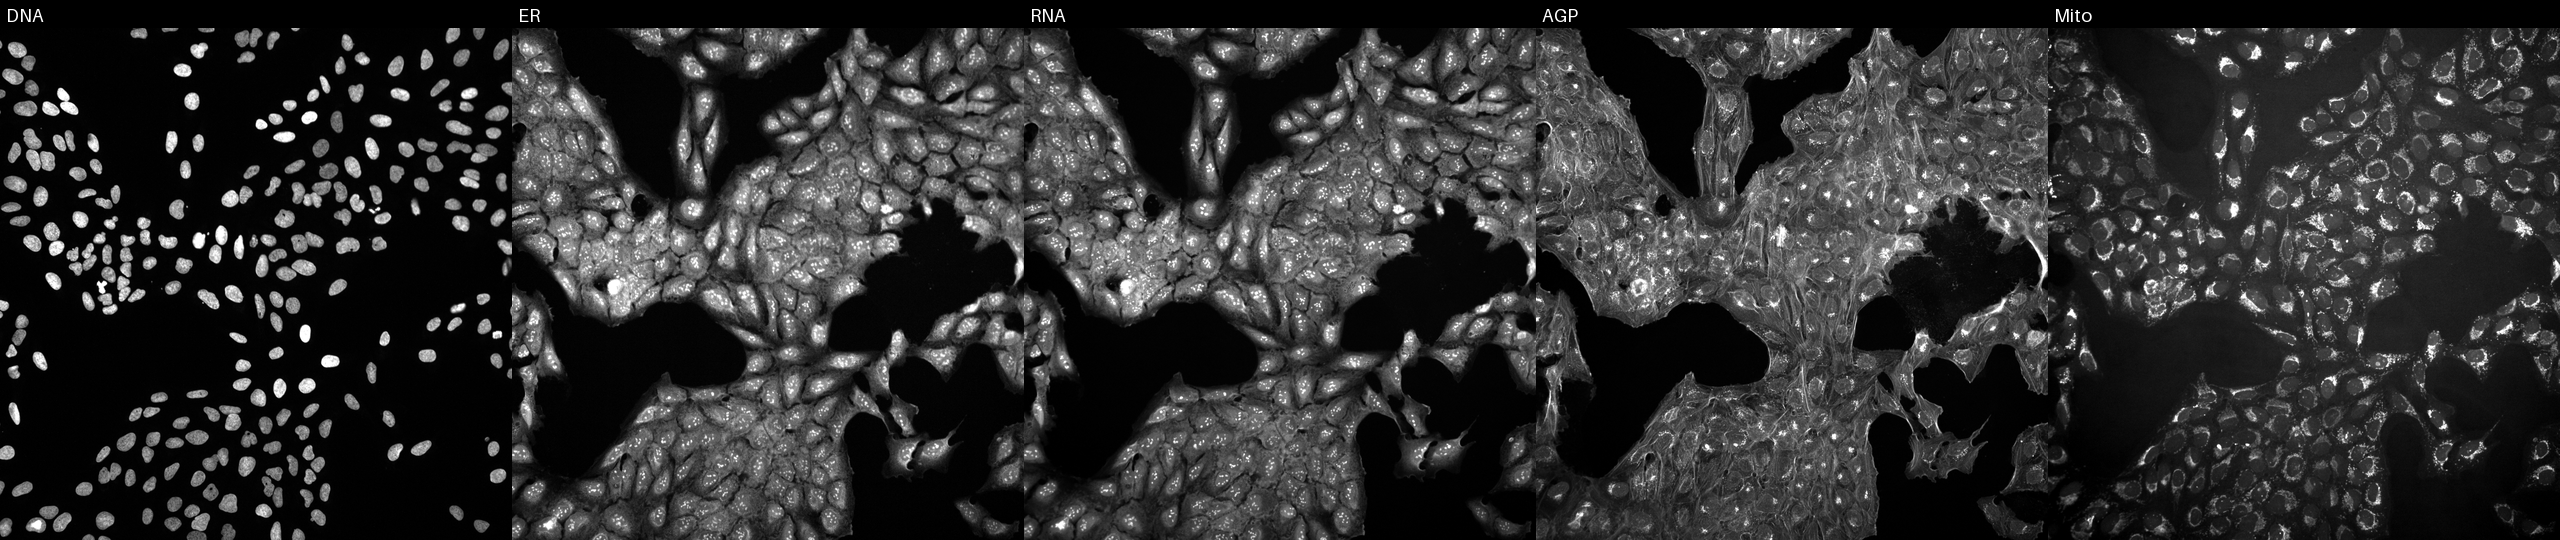
This image strip shows the five Cell Painting channels for a single field of U2OS cells in an empty control well (no perturbation) (JUMP id JCP2022_999999). The five panels, left to right, show Hoechst 33342, concanavalin A, SYTO 14, phalloidin and WGA, MitoTracker.